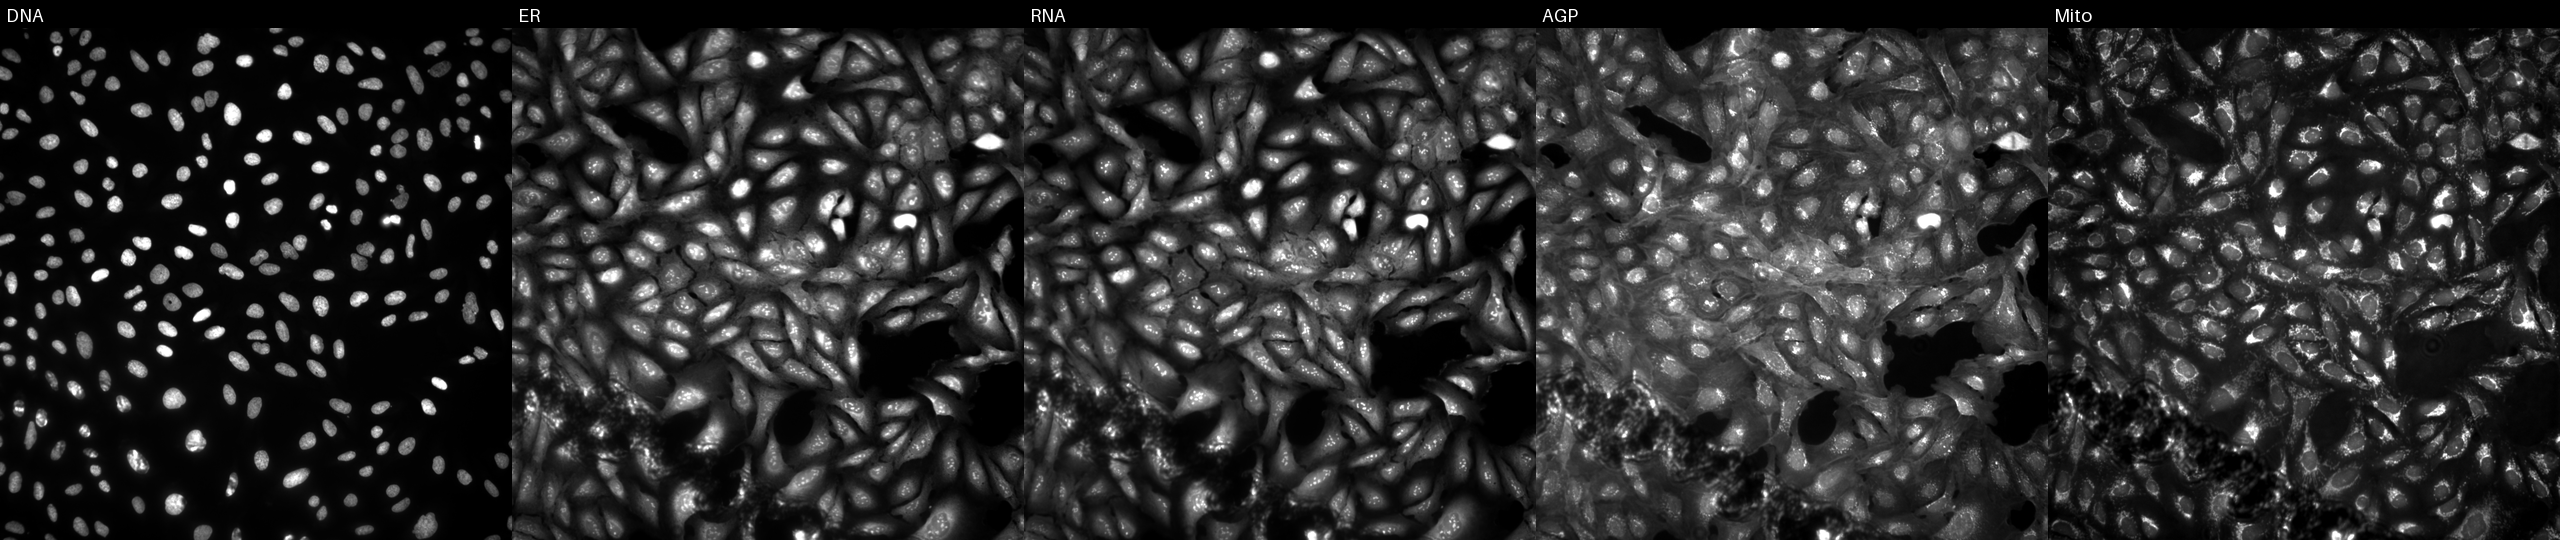
JUMP Cell Painting — ORF plate. U2OS cells untreated (empty-well control) (JUMP id JCP2022_999999). Channels (left→right): Hoechst 33342, concanavalin A, SYTO 14, phalloidin and WGA, MitoTracker.